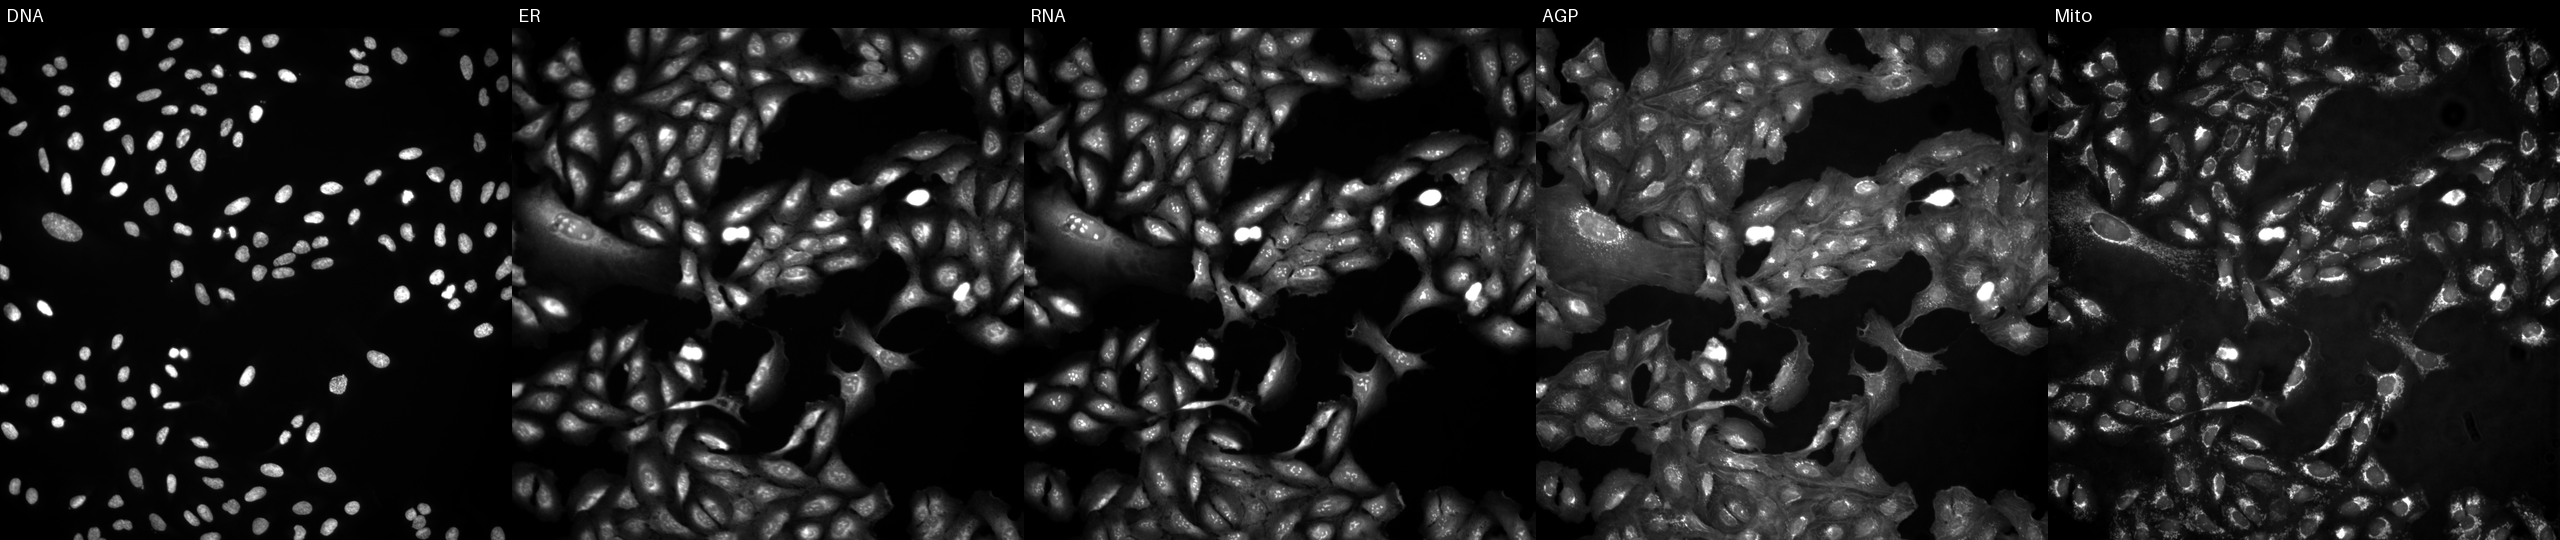
This image strip shows the five Cell Painting channels for a single field of U2OS cells untreated (empty-well control) (JUMP id JCP2022_999999). The five panels, left to right, show Hoechst 33342, concanavalin A, SYTO 14, phalloidin and WGA, MitoTracker. Source 4, plate BR00124793, well N03.